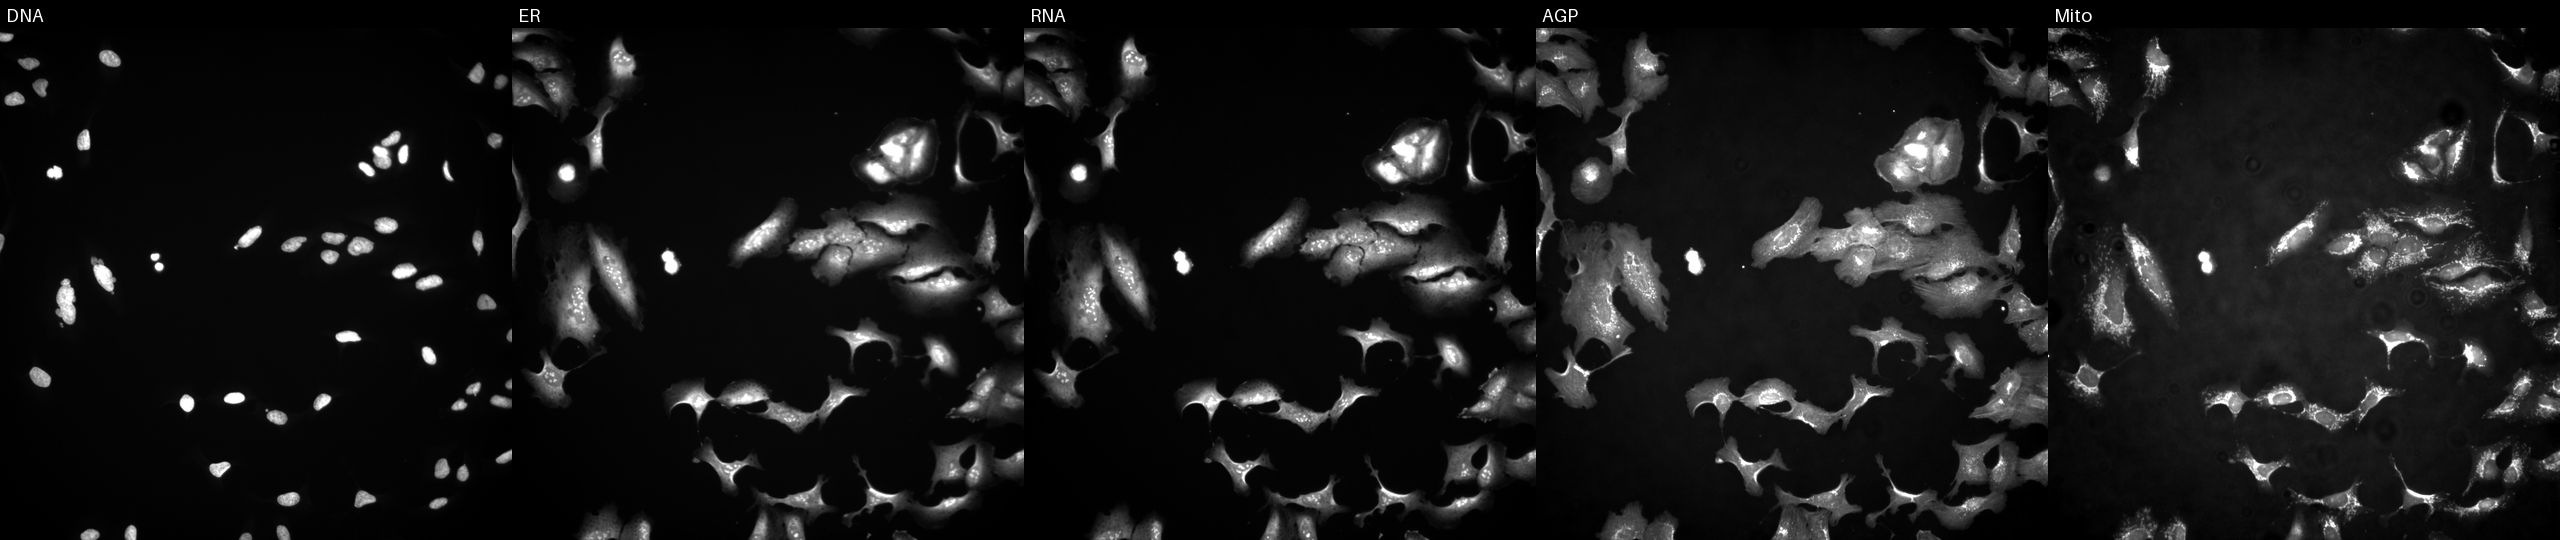
U2OS cells, Cell Painting assay, with CTBP2 overexpressed (ORF) (JUMP id JCP2022_910028). Channels (left→right): DNA (nuclei); ER (endoplasmic reticulum); RNA (nucleoli and cytoplasmic RNA); AGP (actin cytoskeleton, Golgi, and plasma membrane); Mito (mitochondria). Each panel is percentile-stretched 16-bit fluorescence. Source 4, plate BR00117035, well F23.